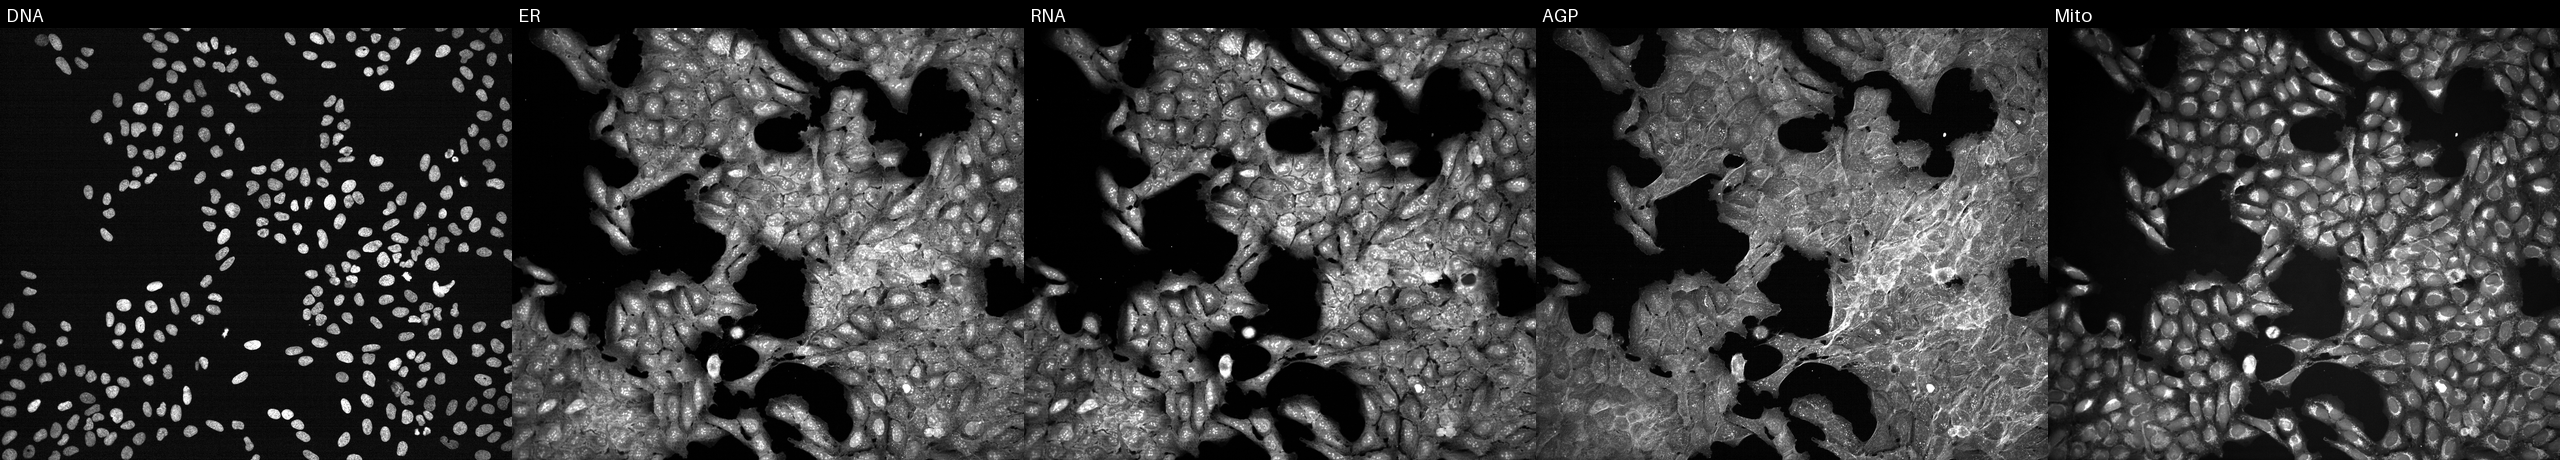
Five-channel Cell Painting image of U2OS cells treated with DMSO vehicle only (negative control). Channels (left→right): DNA (nuclei); ER (endoplasmic reticulum); RNA (nucleoli and cytoplasmic RNA); AGP (actin cytoskeleton, Golgi, and plasma membrane); Mito (mitochondria). Source 7, plate CP3-SC1-25, well D22.